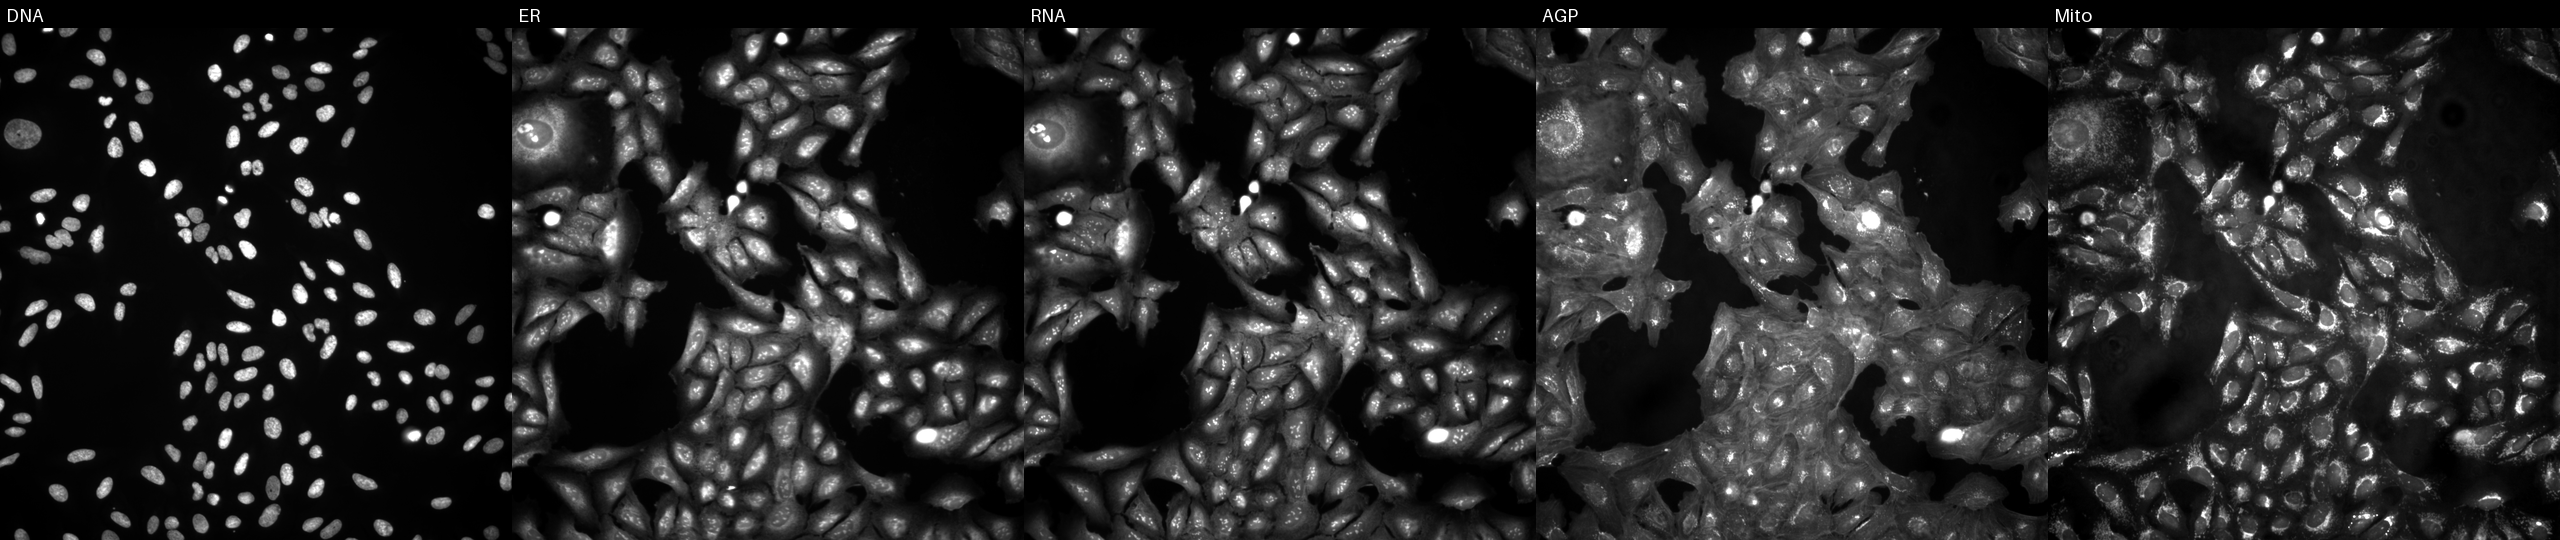
Channels (left→right): Hoechst 33342, concanavalin A, SYTO 14, phalloidin and WGA, MitoTracker. U2OS osteosarcoma cells in an empty control well (no perturbation). Cell Painting assay, JUMP-CP dataset. Source 4, plate BR00123946, well L10.